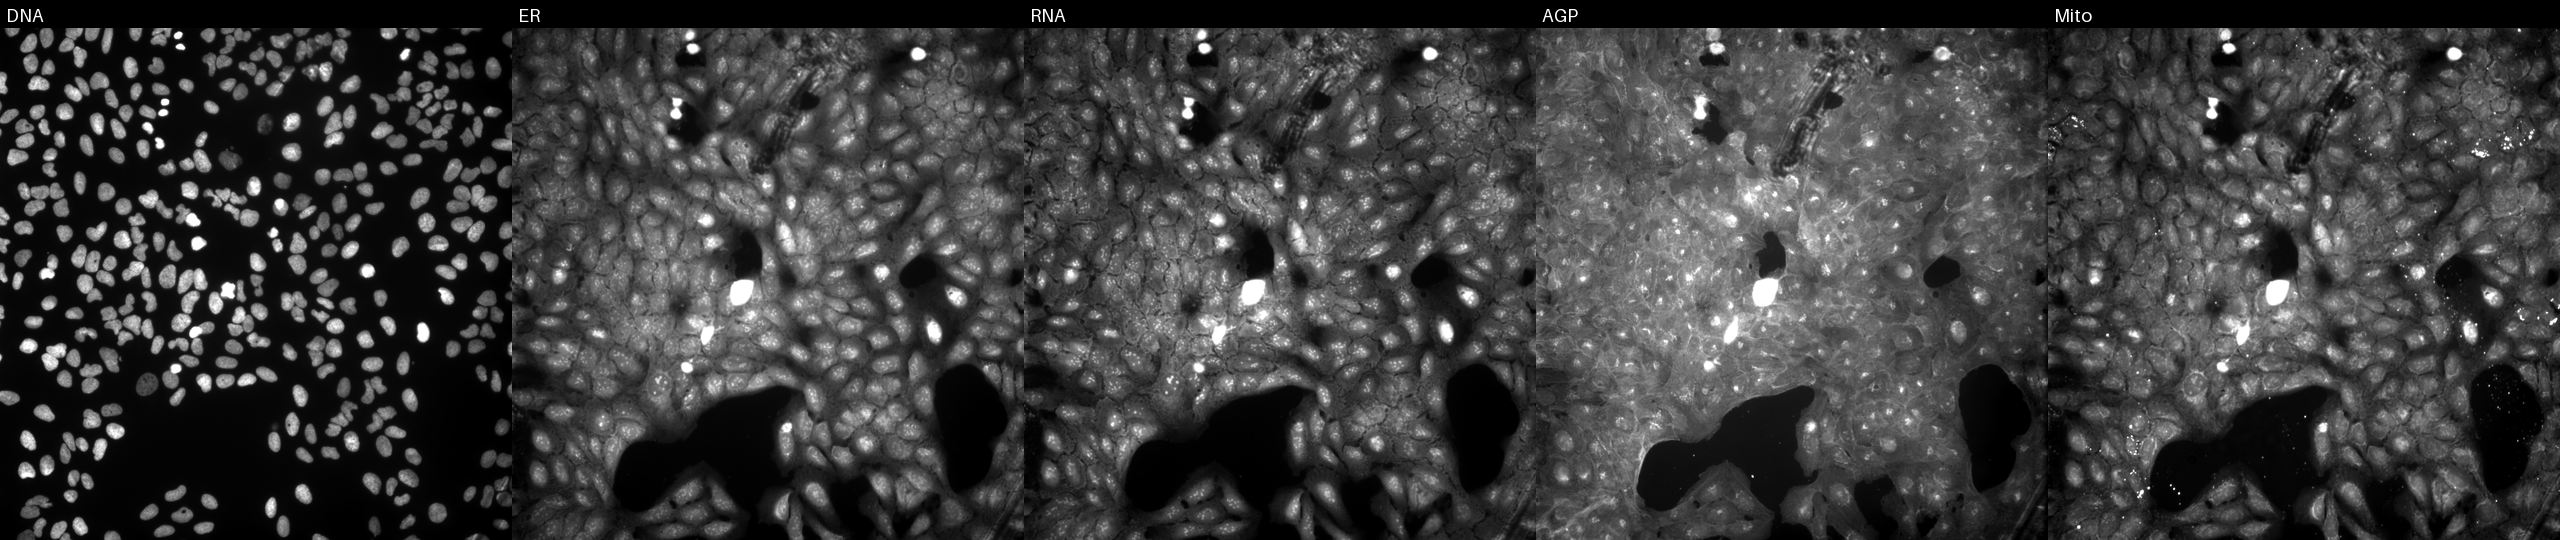
Five-channel Cell Painting image of U2OS cells exposed to DMSO alone as a negative control (JUMP id JCP2022_033924). From left to right: DNA, ER, RNA, AGP, and Mito. Source 9, plate GR00003382, well K26.